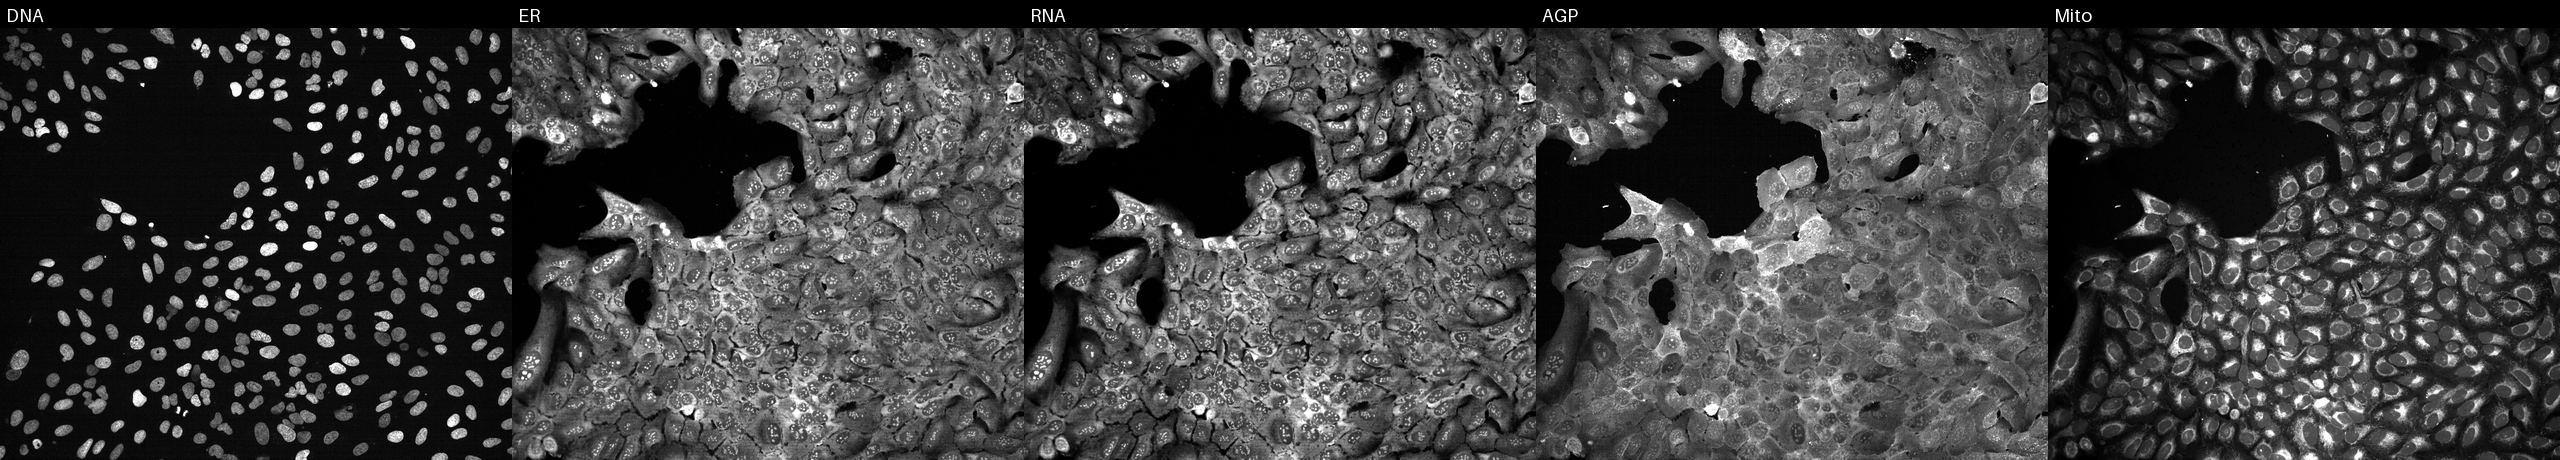
This image strip shows the five Cell Painting channels for a single field of U2OS cells with MCEE knocked out by CRISPR. Panels show, left to right, Hoechst 33342, concanavalin A, SYTO 14, phalloidin and WGA, MitoTracker. Source 13, plate CP-CC9-R2-02, well F15.